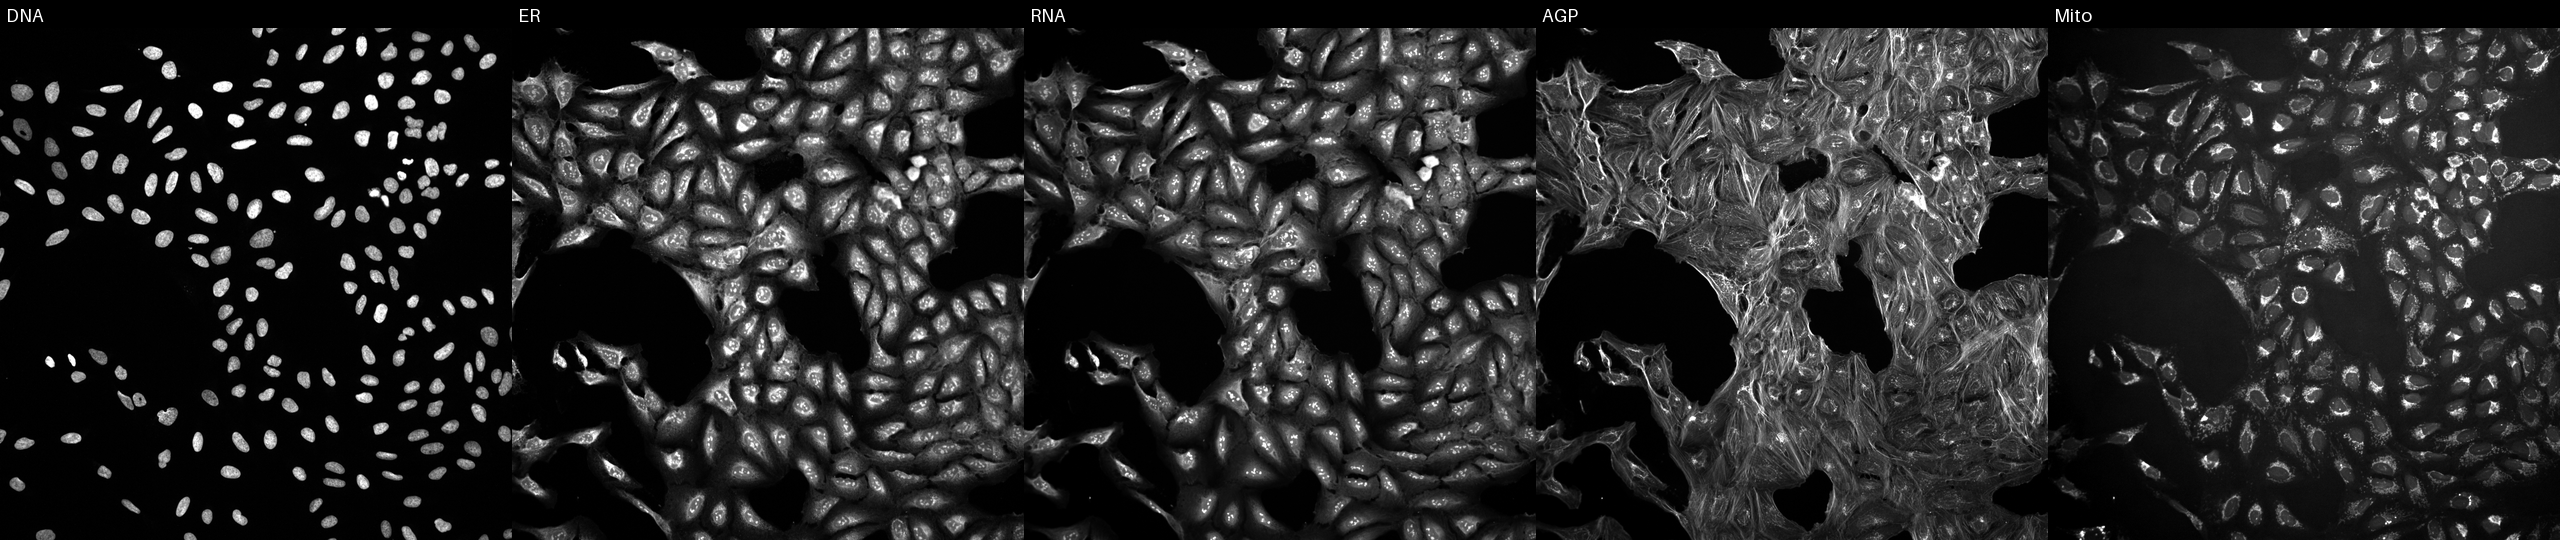
This image strip shows the five Cell Painting channels for a single field of U2OS cells perturbed with a small-molecule compound (InChIKey LMEKQMALGUDUQG-UHFFFAOYSA-N). Channels (left→right): DNA (nuclei); ER (endoplasmic reticulum); RNA (nucleoli and cytoplasmic RNA); AGP (actin cytoskeleton, Golgi, and plasma membrane); Mito (mitochondria).